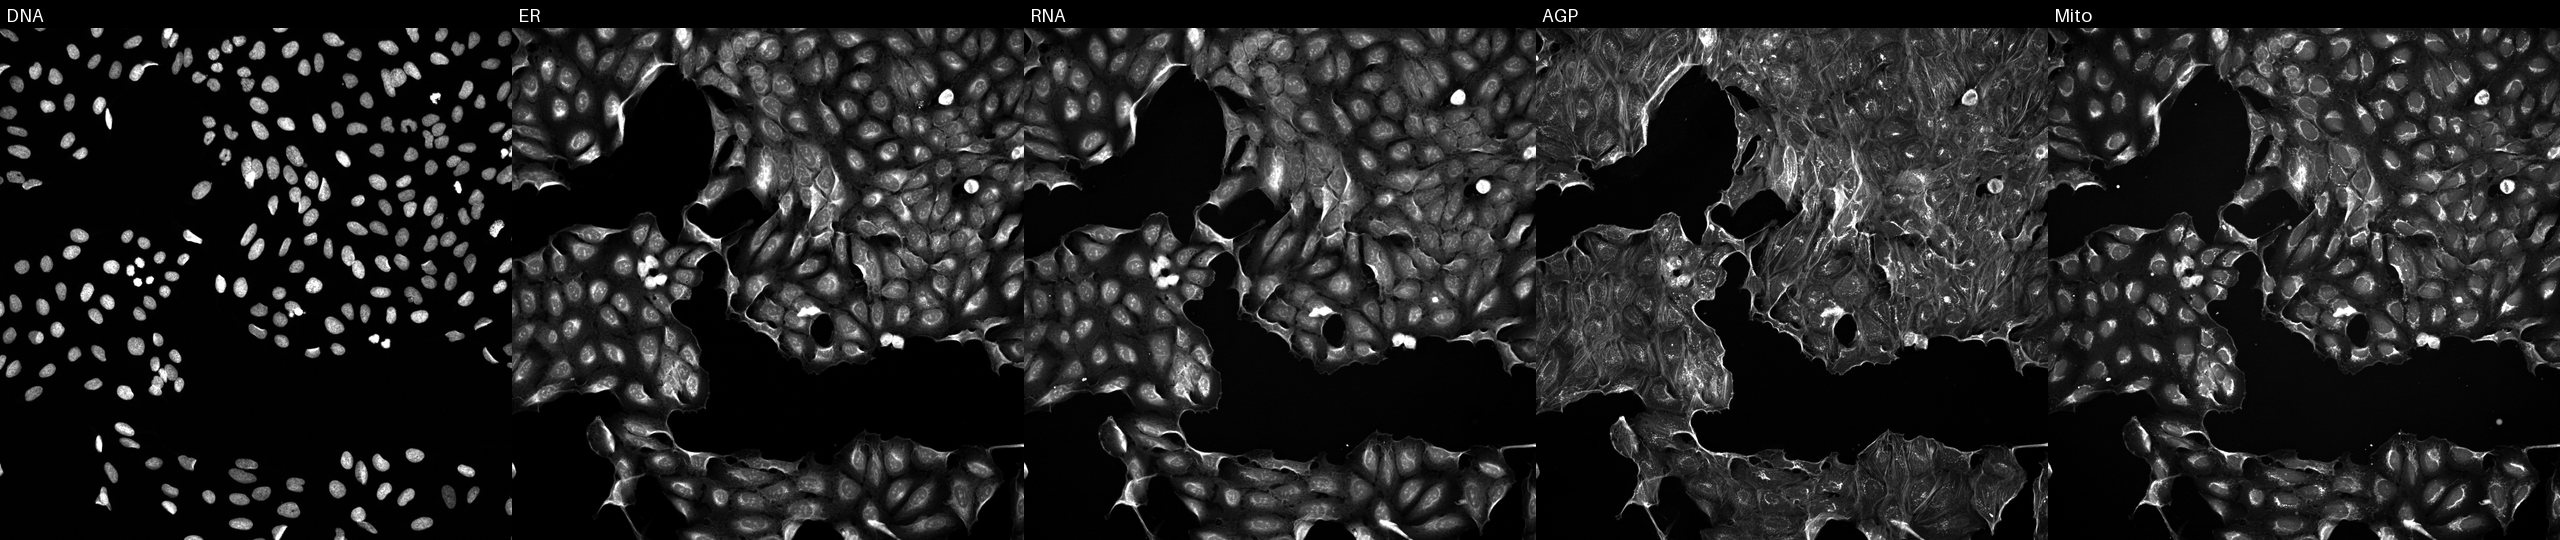
High-content fluorescence microscopy (Cell Painting). Cell line: U2OS. Perturbation: perturbed with a small-molecule compound (InChIKey WJBLNOPPDWQMCH-UHFFFAOYSA-N) (JUMP id JCP2022_099089). The five panels, left to right, show Hoechst 33342, concanavalin A, SYTO 14, phalloidin and WGA, MitoTracker. Source 5, plate ACPJUM051, well O02.